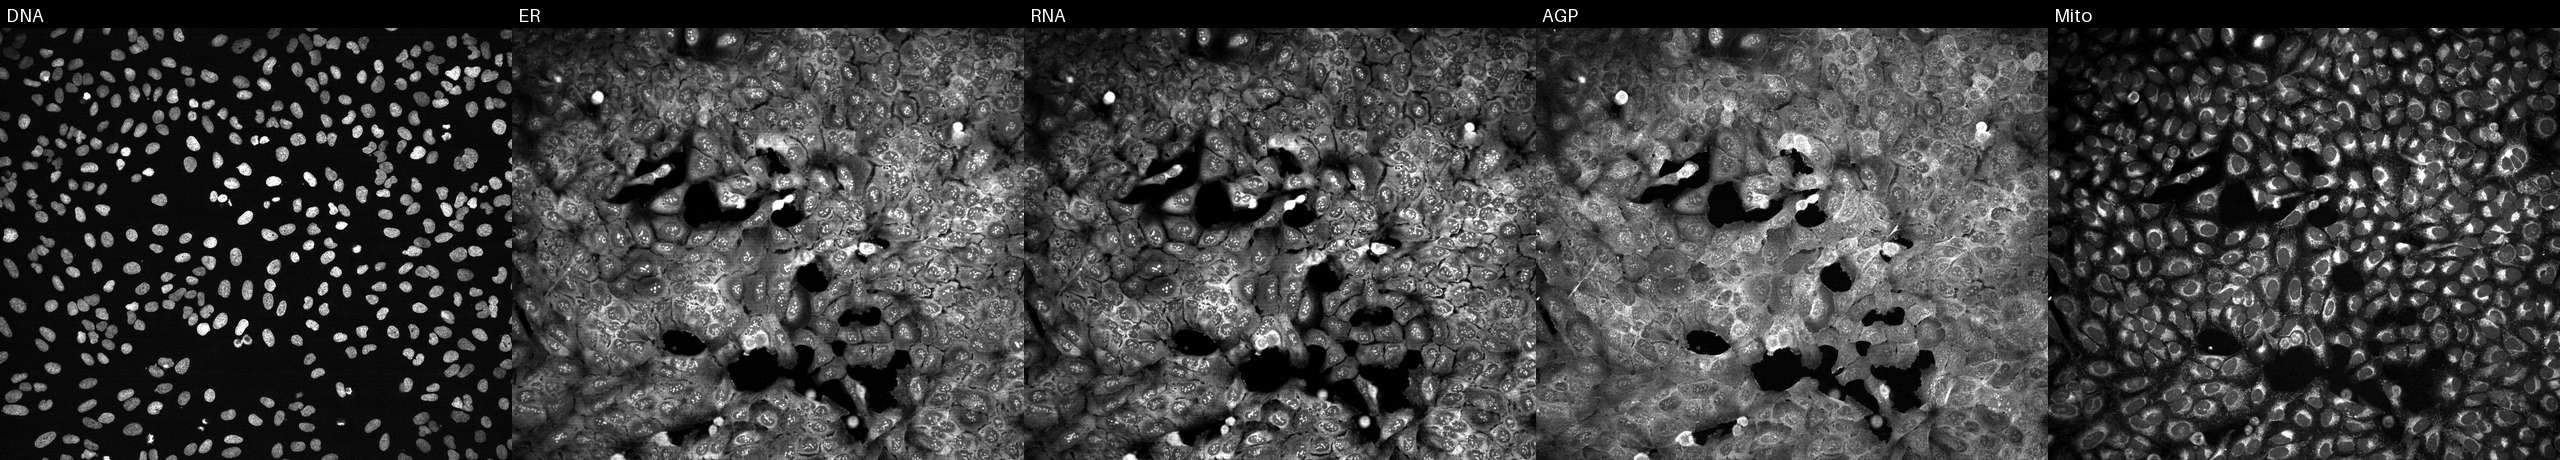
U2OS cells, Cell Painting assay, following CRISPR knockout of SLC25A25. Panels show, left to right, DNA, ER, RNA, AGP, and Mito. Each panel is percentile-stretched 16-bit fluorescence. Source 13, plate CP-CC9-R3-02, well N14.